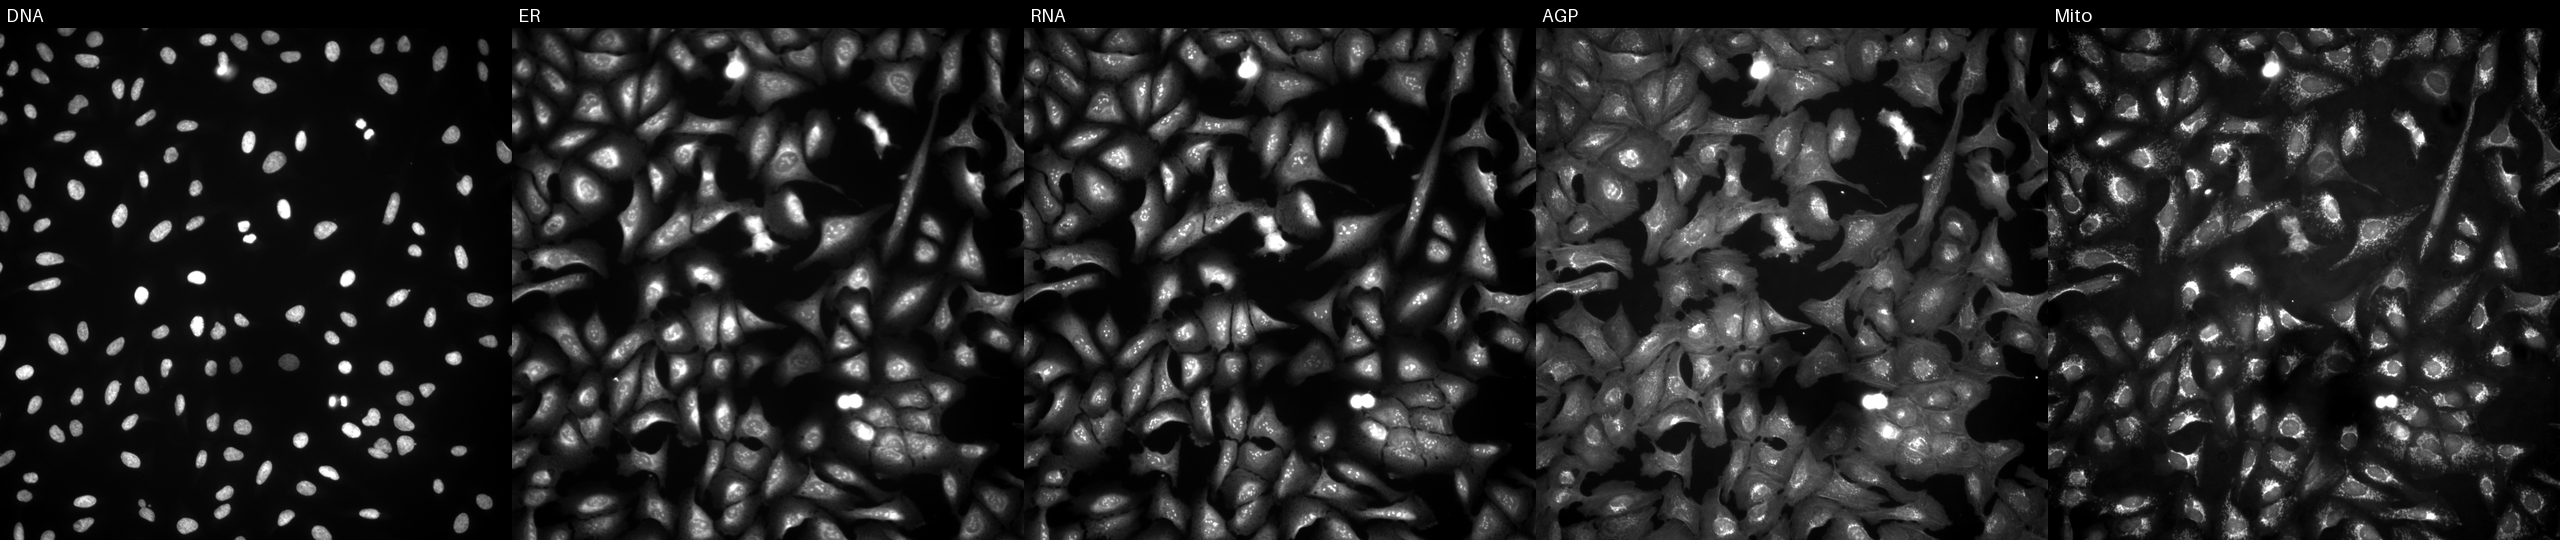
U2OS cells, Cell Painting assay, with RAD54L2 overexpressed (ORF). The five panels, left to right, show DNA, ER, RNA, AGP, and Mito. Each panel is percentile-stretched 16-bit fluorescence. Source 4, plate BR00124790, well C07.